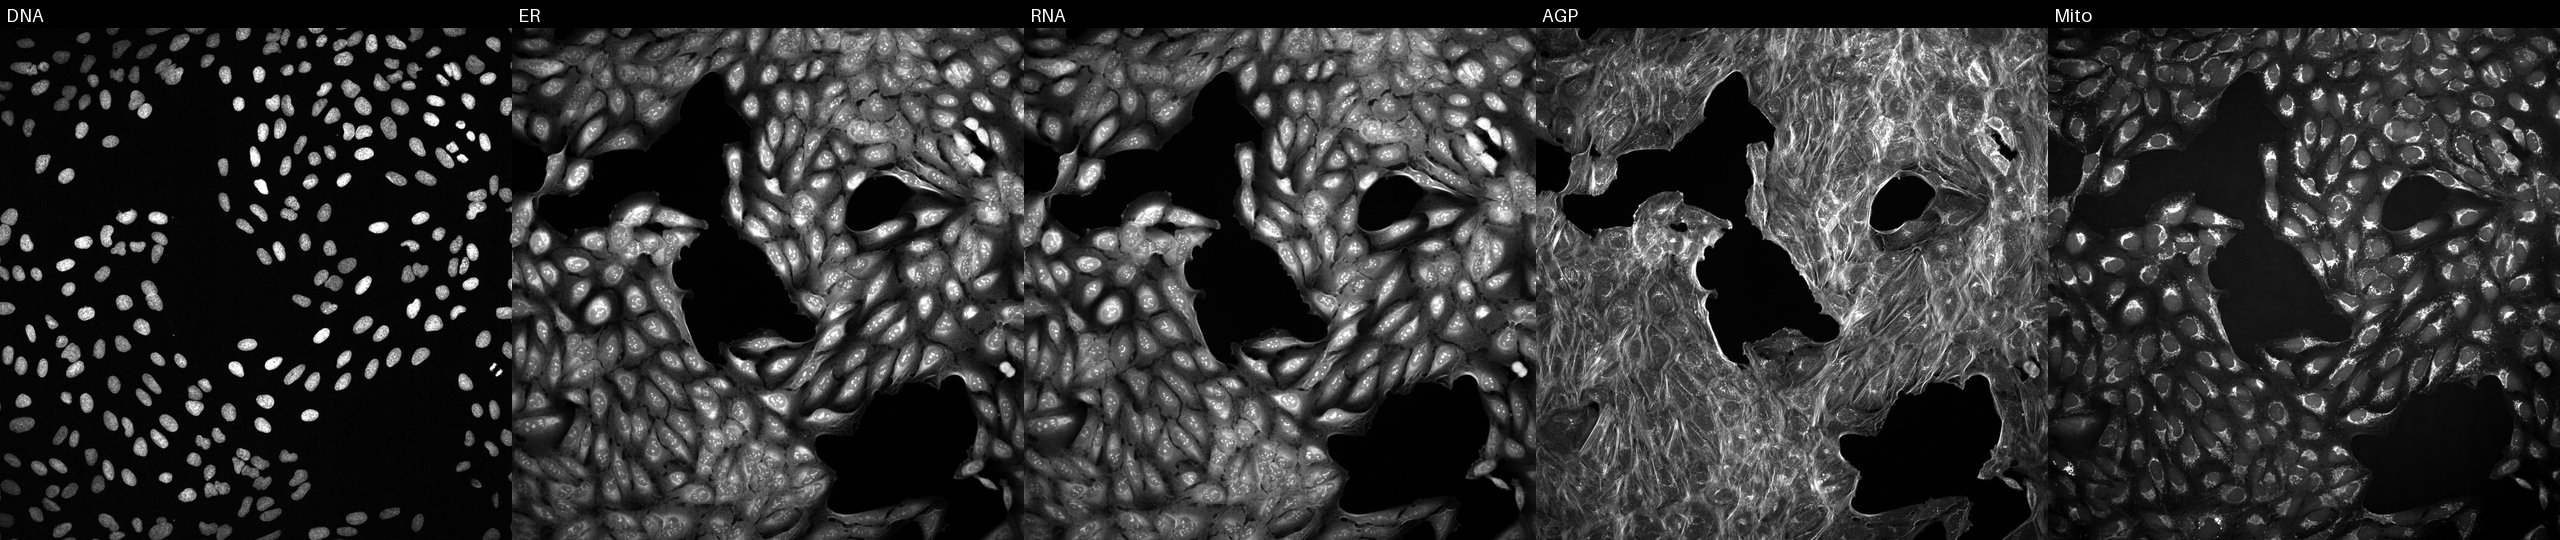
Five-channel Cell Painting image of U2OS cells treated with a small-molecule compound (InChIKey YTEOCSIUSUCZDV-UHFFFAOYSA-N). Channels (left→right): Hoechst 33342, concanavalin A, SYTO 14, phalloidin and WGA, MitoTracker.